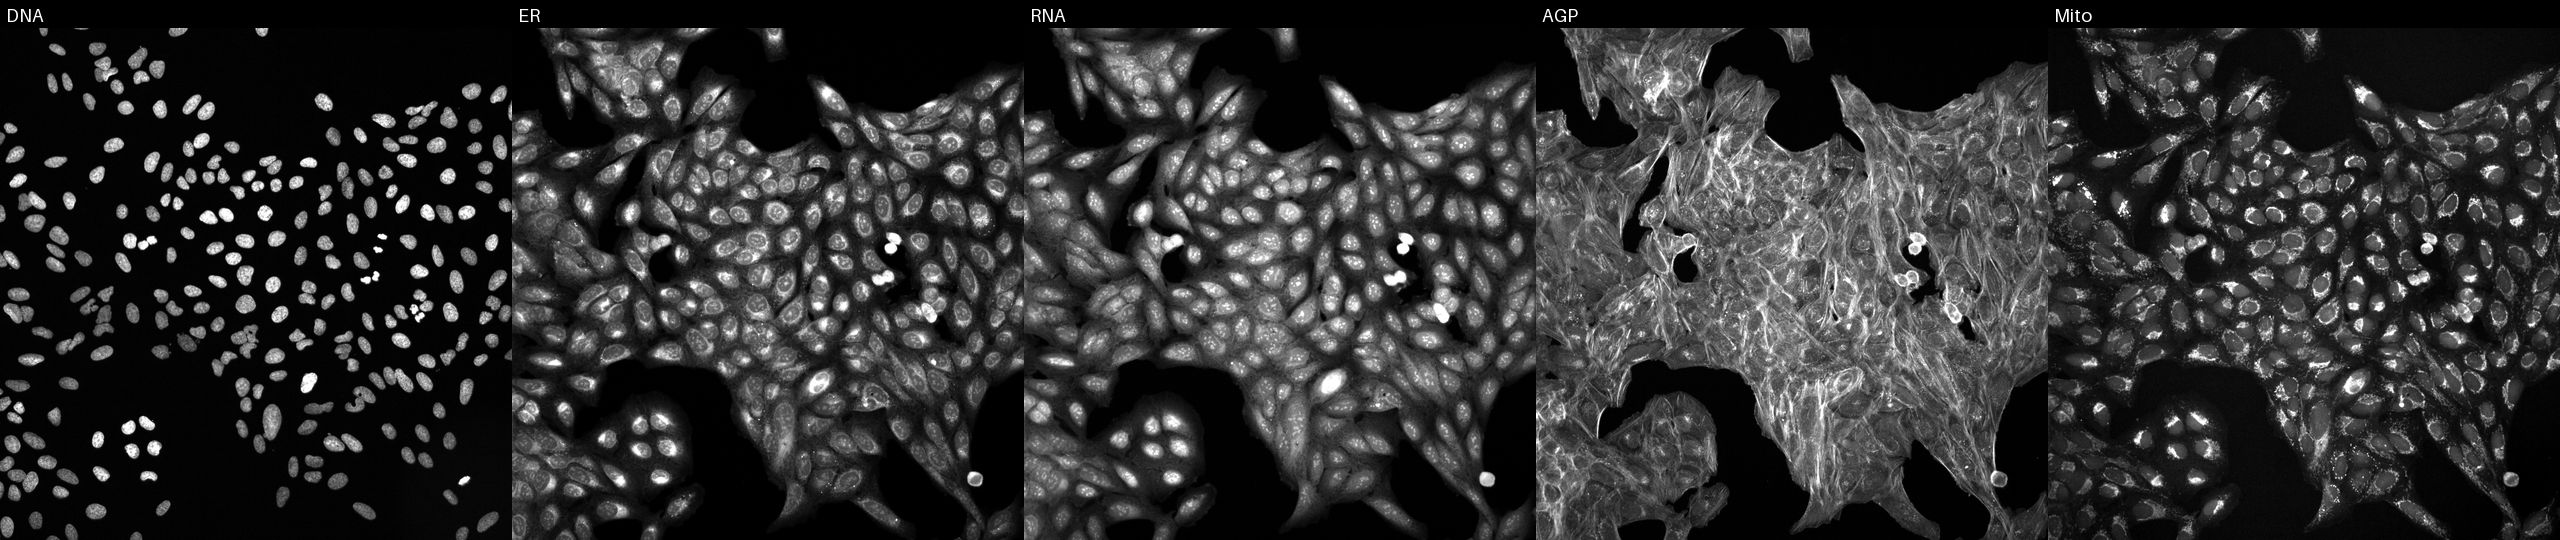
This image strip shows the five Cell Painting channels for a single field of U2OS cells perturbed with a small-molecule compound (InChIKey NUIKTBLZSPQGCP-UHFFFAOYSA-N). The five panels, left to right, show Hoechst 33342, concanavalin A, SYTO 14, phalloidin and WGA, MitoTracker.